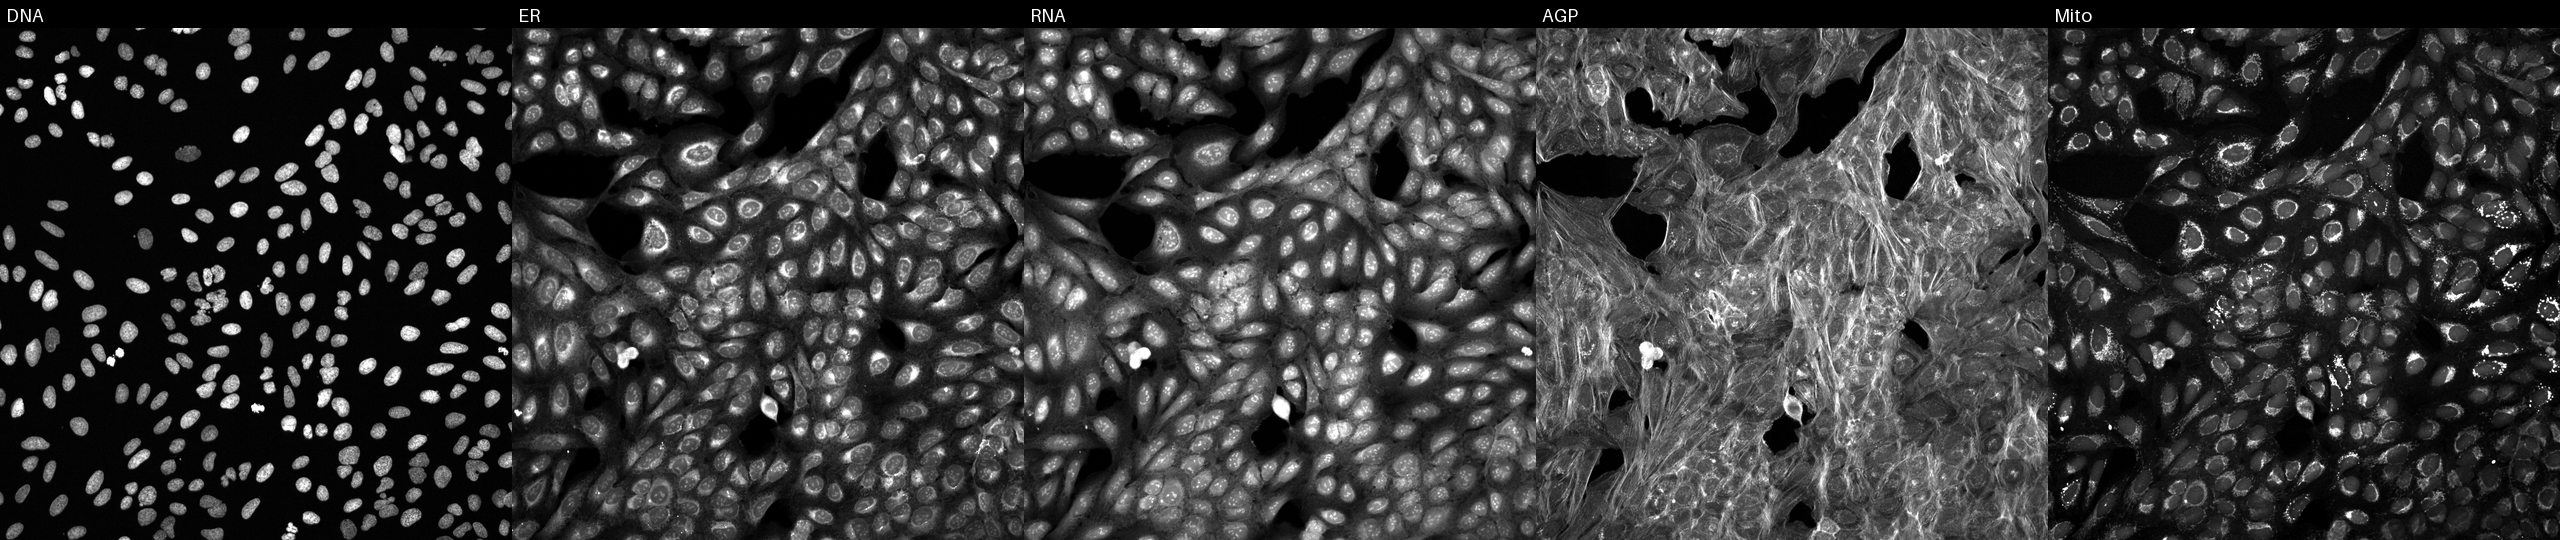
From left to right: Hoechst 33342, concanavalin A, SYTO 14, phalloidin and WGA, MitoTracker. U2OS osteosarcoma cells treated with a small-molecule compound (JUMP id JCP2022_109752). Cell Painting assay, JUMP-CP dataset.